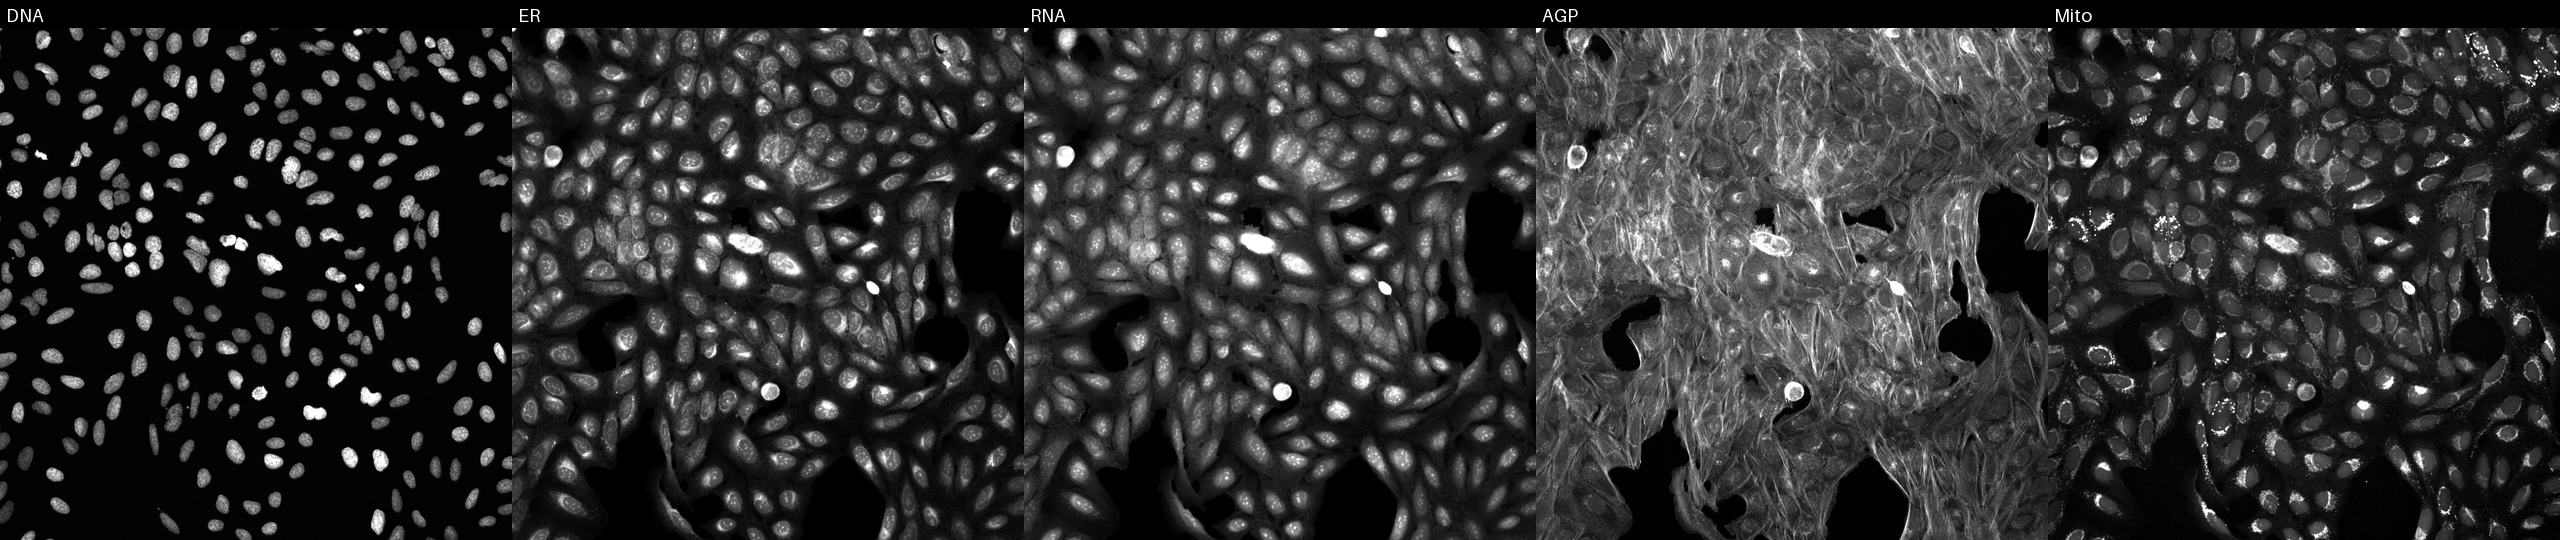
This image strip shows the five Cell Painting channels for a single field of U2OS cells perturbed with a small-molecule compound (InChIKey AEIMQQRZBRSHMV-UHFFFAOYSA-N) (JUMP id JCP2022_000840). The five panels, left to right, show DNA (nuclei); ER (endoplasmic reticulum); RNA (nucleoli and cytoplasmic RNA); AGP (actin cytoskeleton, Golgi, and plasma membrane); Mito (mitochondria).